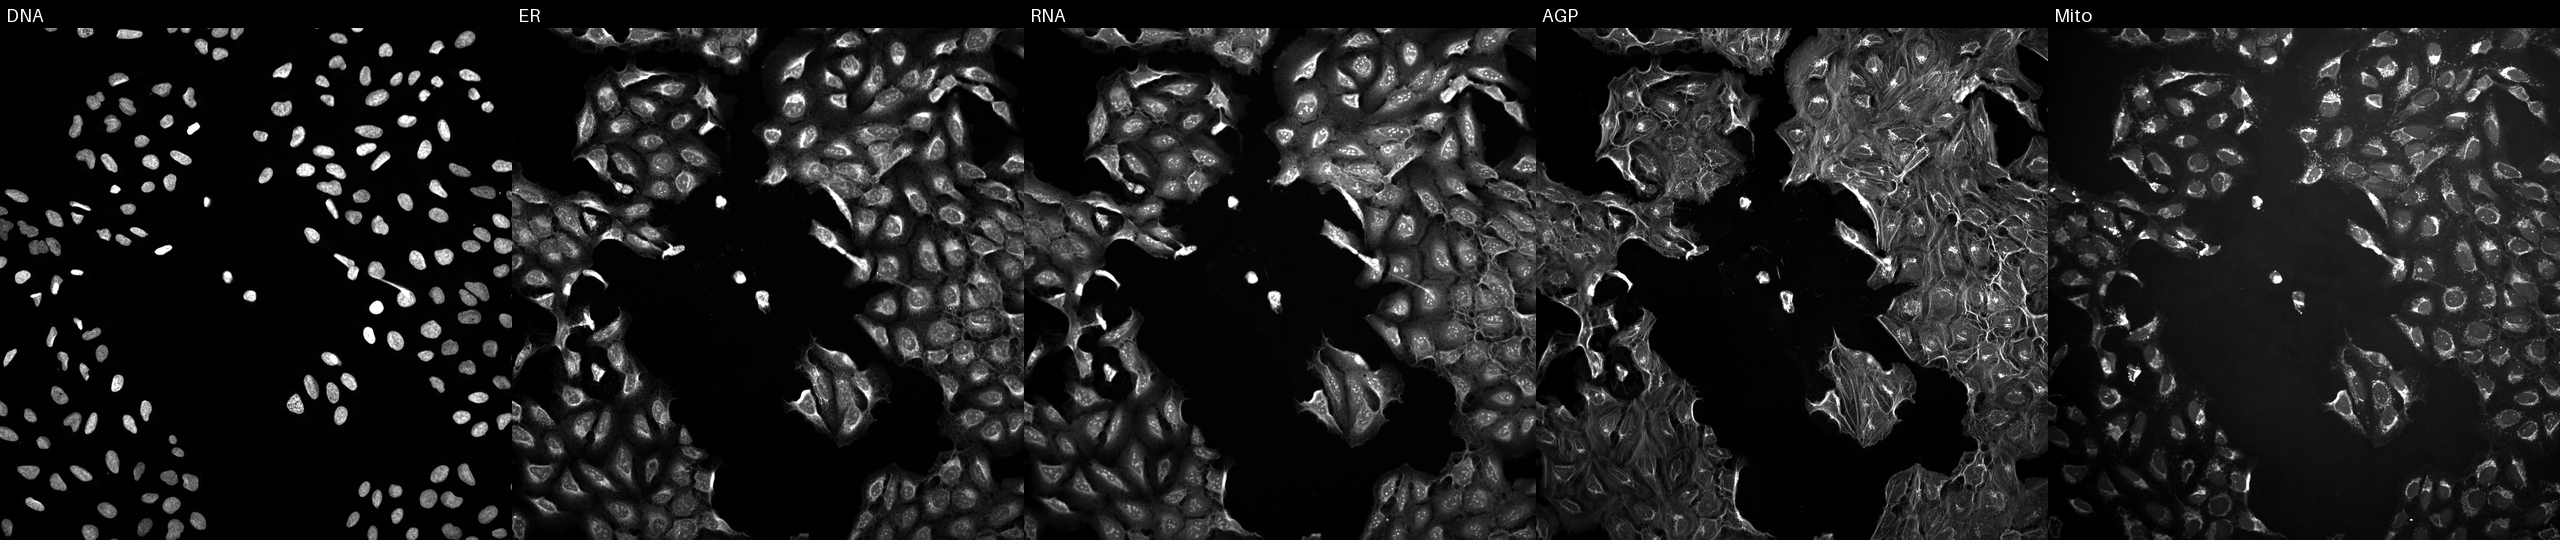
High-content fluorescence microscopy (Cell Painting). Cell line: U2OS. Perturbation: untreated (empty-well control) (JUMP id JCP2022_999999). Panels show, left to right, DNA, ER, RNA, AGP, and Mito. Source 10, plate Dest210531-152324, well L06.